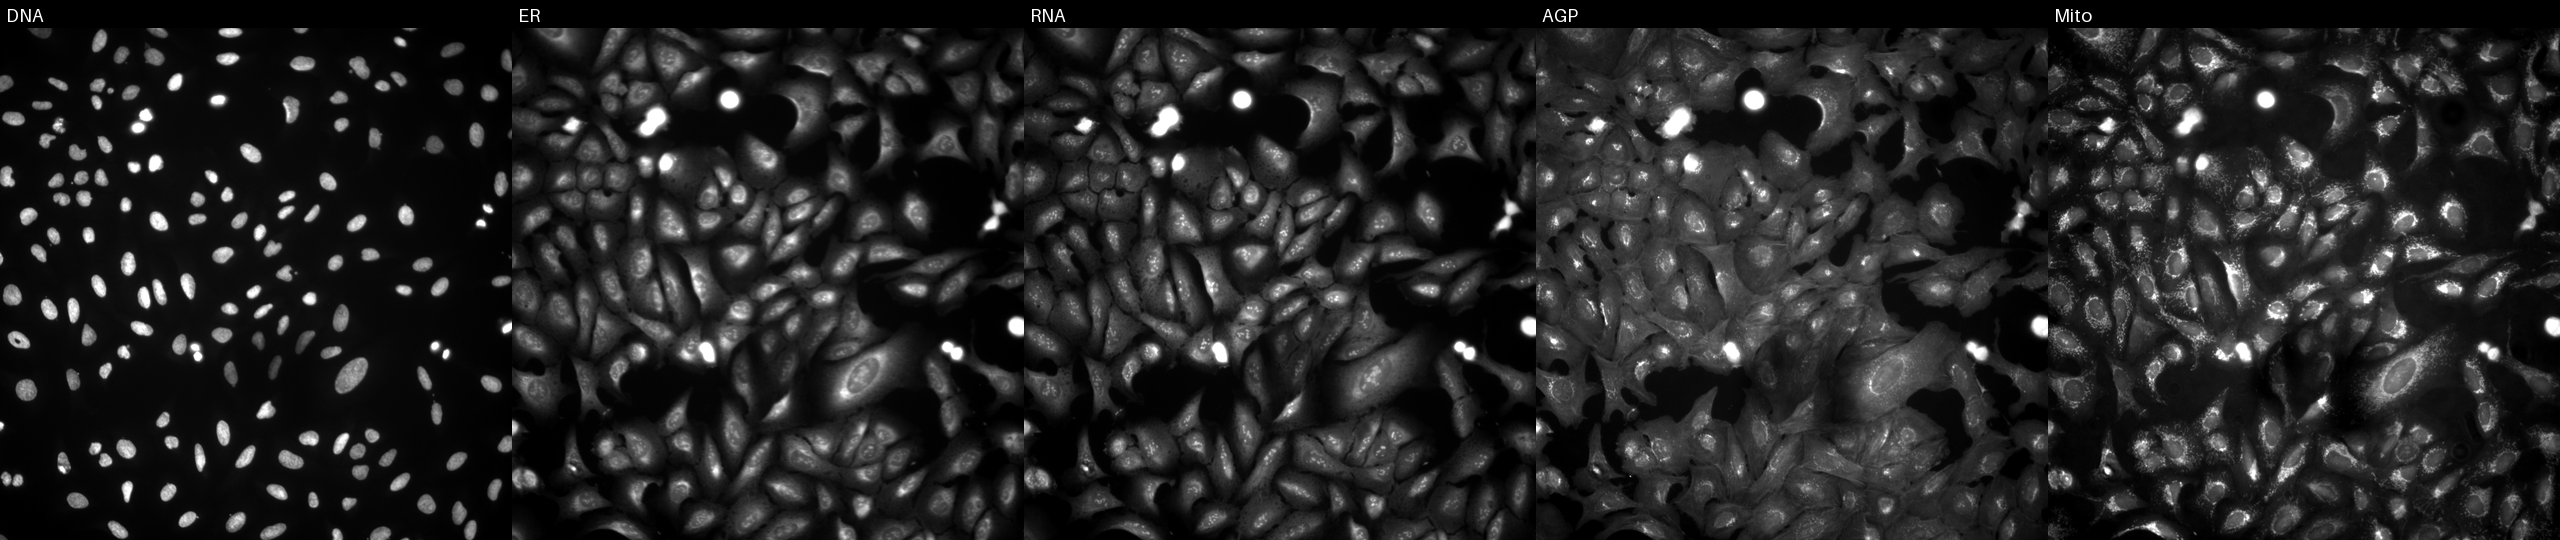
Panels show, left to right, DNA, ER, RNA, AGP, and Mito. U2OS osteosarcoma cells with EPB42 overexpressed (ORF) (JUMP id JCP2022_900474). Cell Painting assay, JUMP-CP dataset. Source 4, plate BR00124790, well E14.